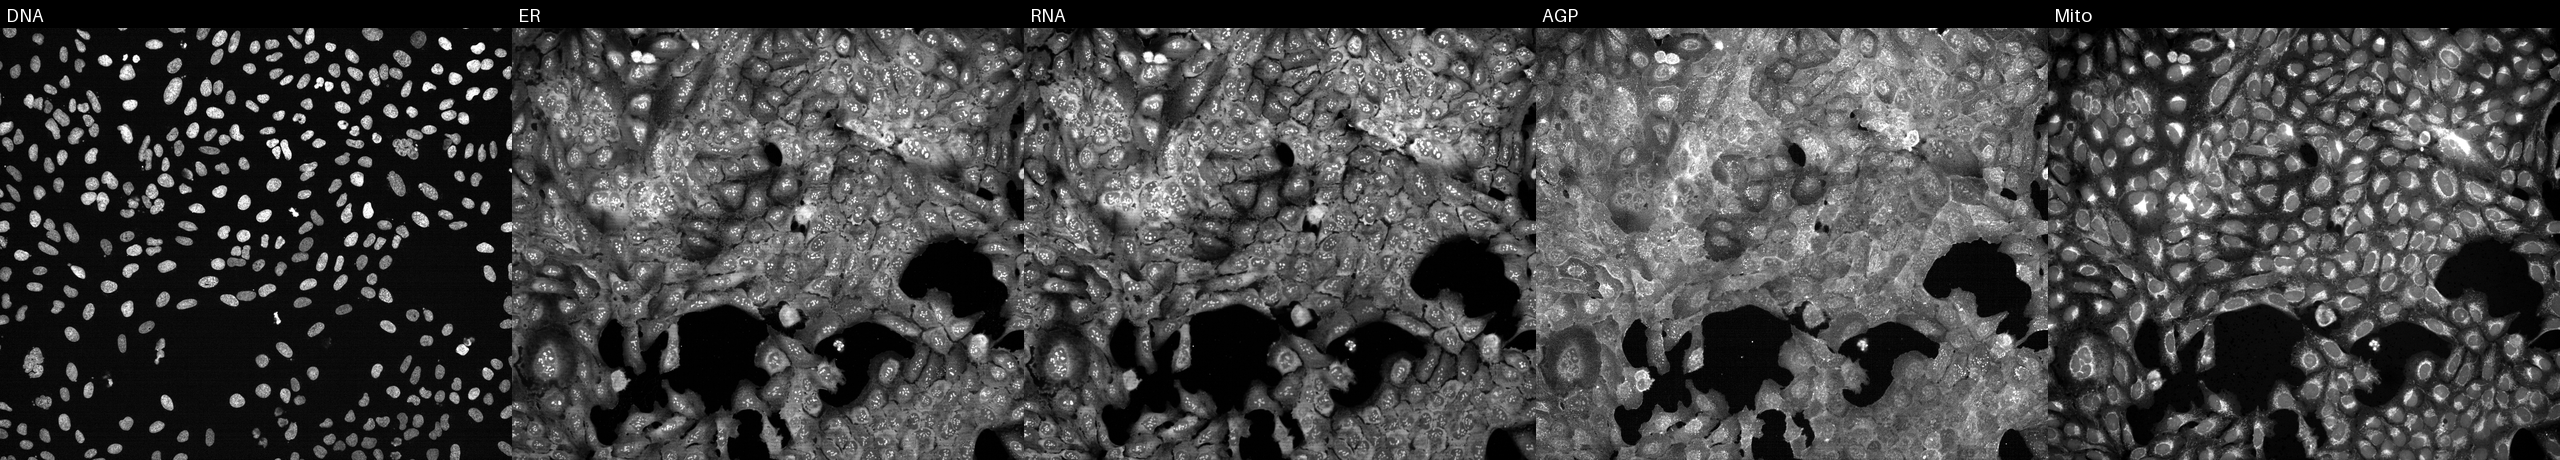
Five-channel Cell Painting image of U2OS cells following CRISPR knockout of SLC25A36. Channels (left→right): DNA, ER, RNA, AGP, and Mito. Source 13, plate CP-CC9-R5-01, well L10.